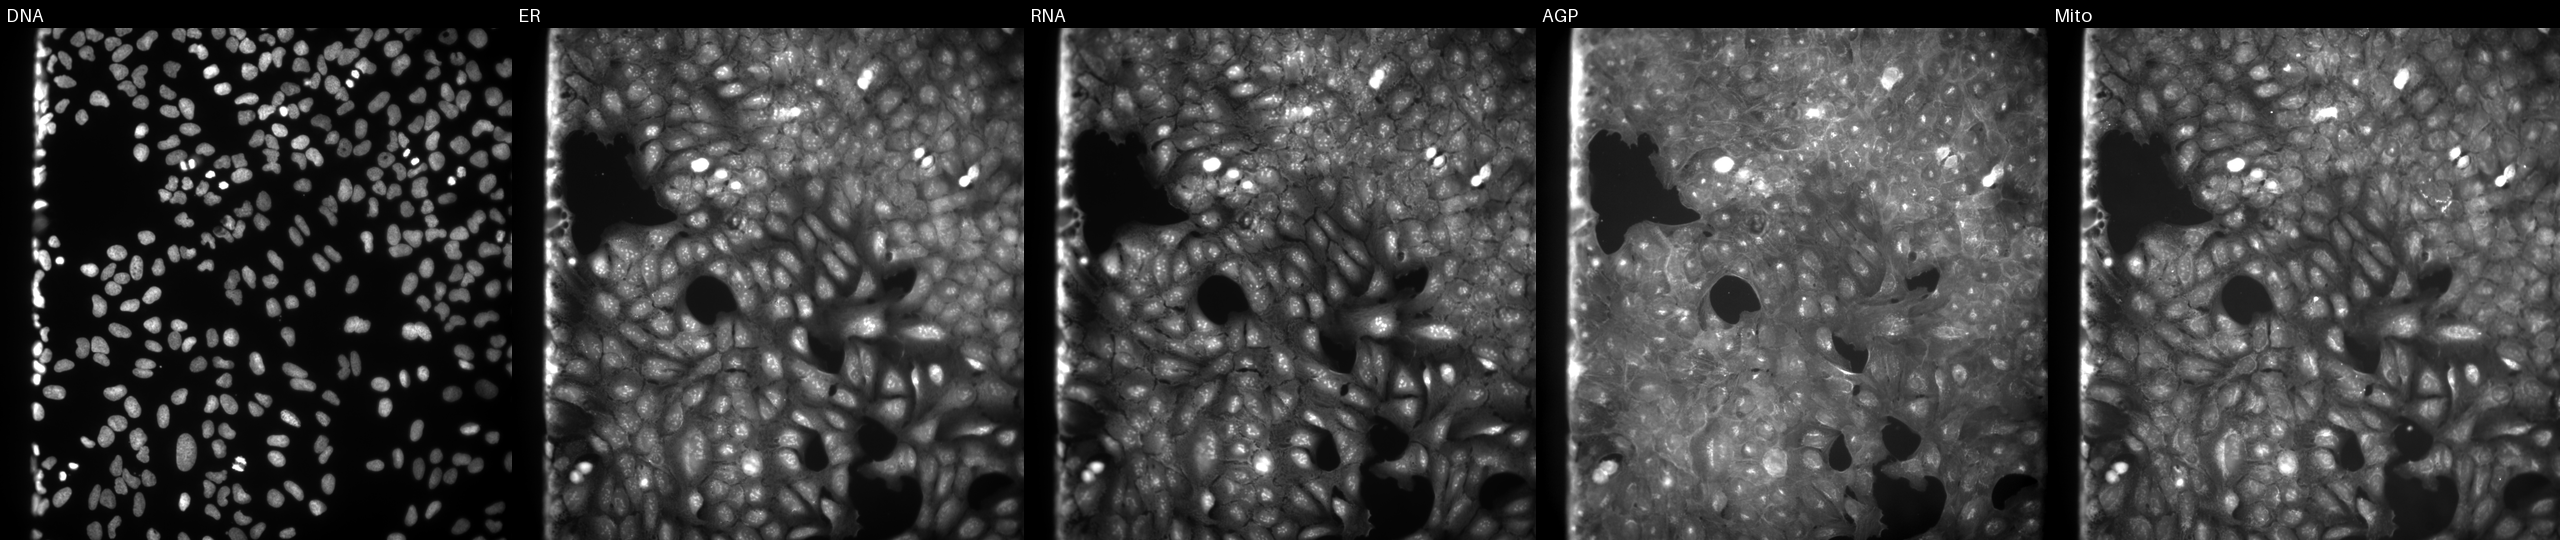
JUMP Cell Painting — COMPOUND plate. U2OS cells treated with a small-molecule compound [SMILES: Cc1ccc(S(=O)(=O)N2CCN(C)CC2)c2nsnc12] (JUMP id JCP2022_114851). Panels show, left to right, Hoechst 33342, concanavalin A, SYTO 14, phalloidin and WGA, MitoTracker.